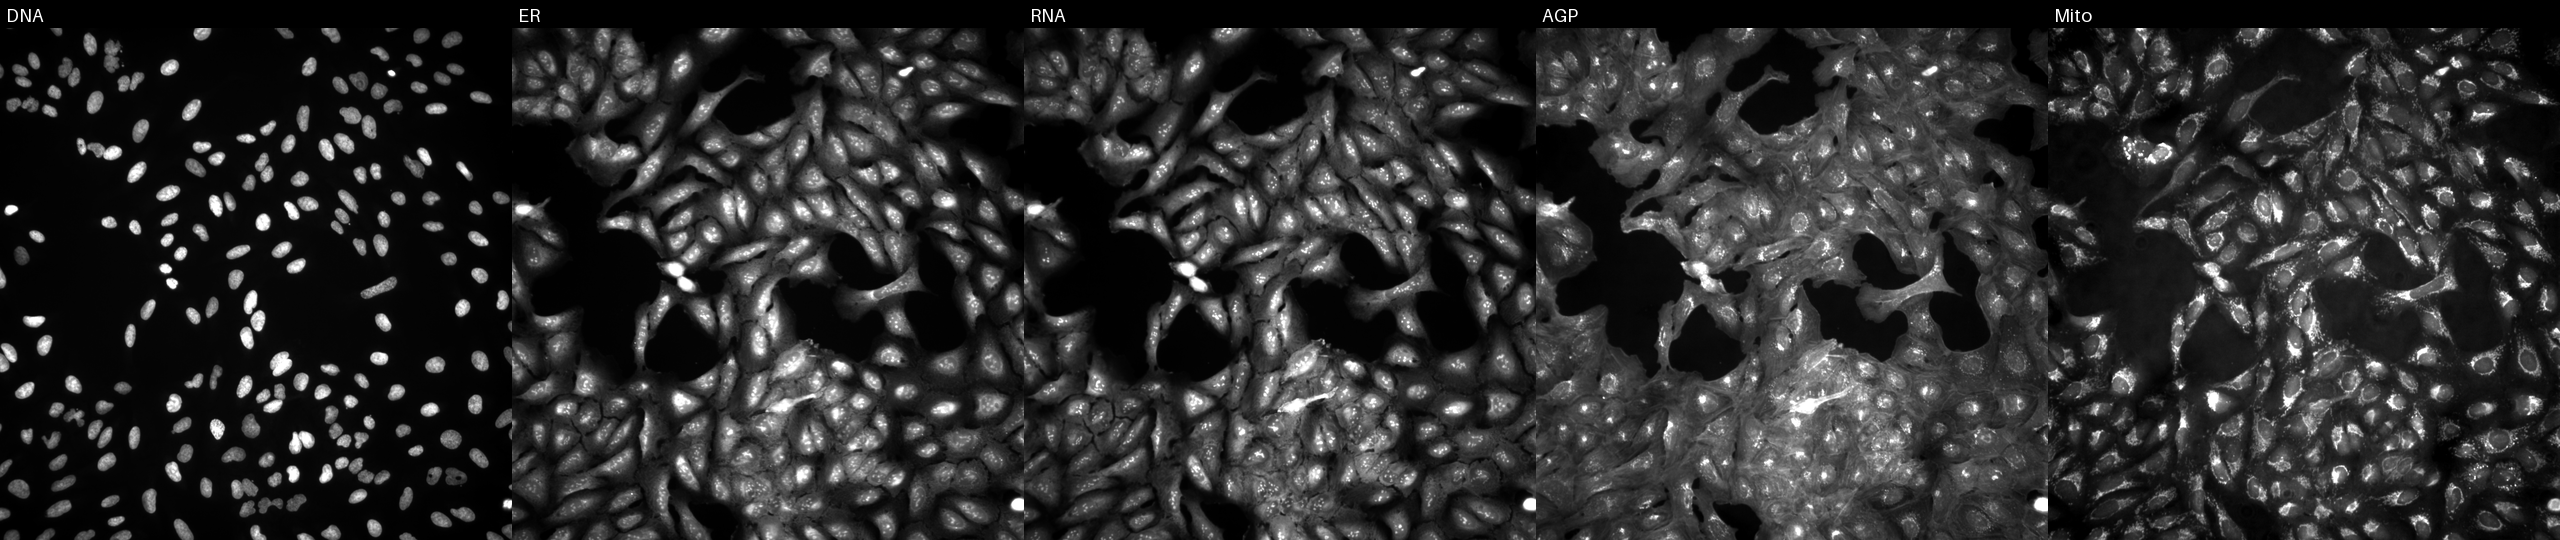
This image strip shows the five Cell Painting channels for a single field of U2OS cells untreated (empty-well control) (JUMP id JCP2022_999999). The five panels, left to right, show DNA, ER, RNA, AGP, and Mito.